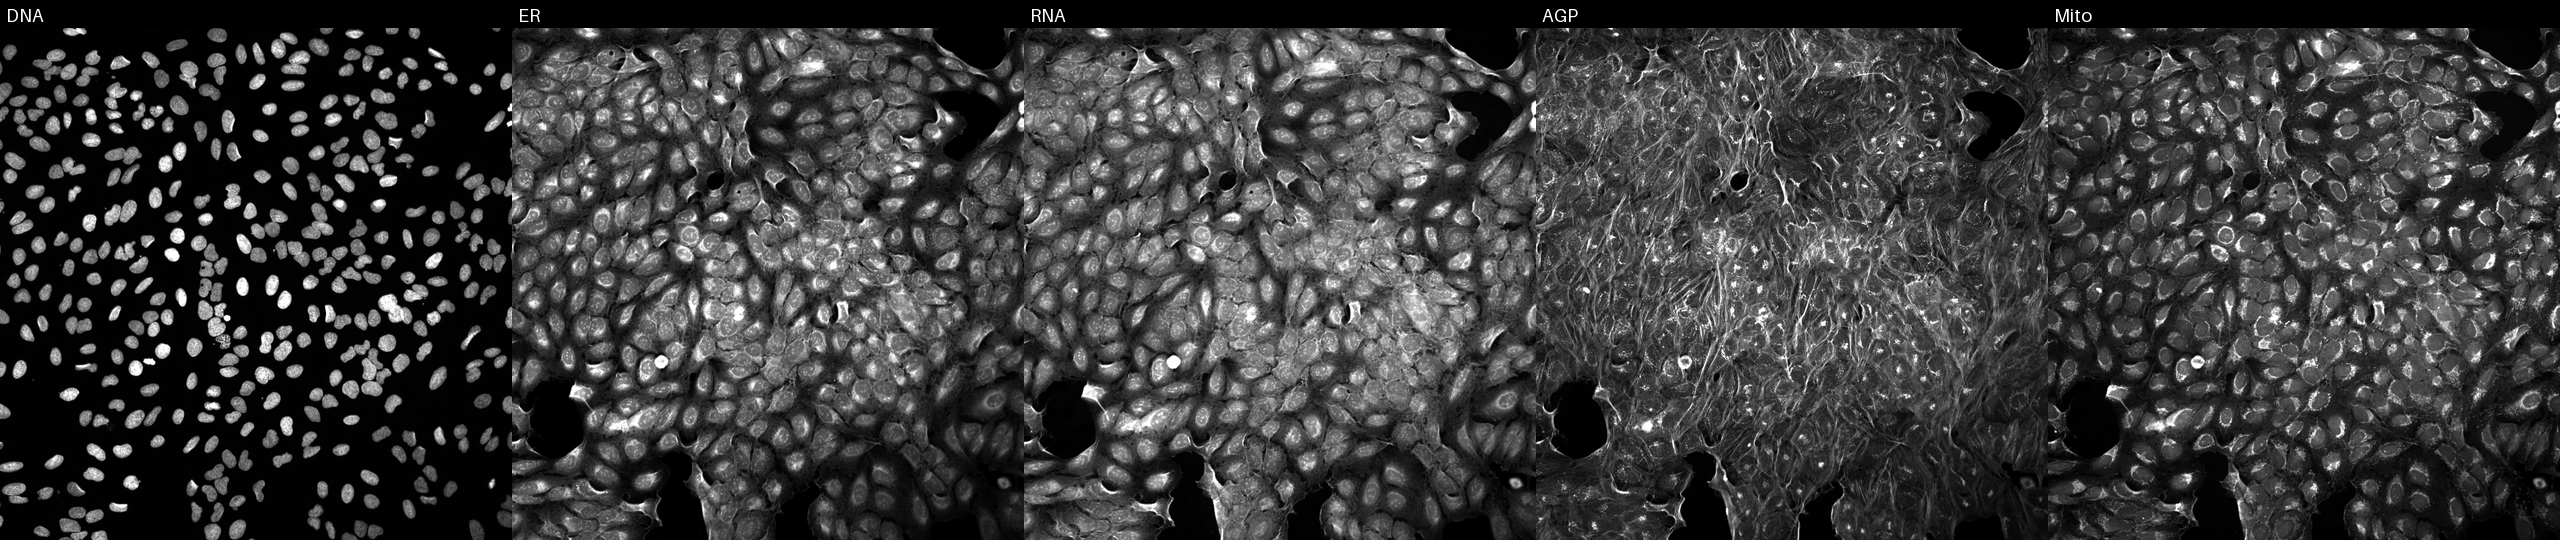
High-content fluorescence microscopy (Cell Painting). Cell line: U2OS. Perturbation: perturbed with a small-molecule compound (InChIKey NYNZQNWKBKUAII-UHFFFAOYSA-N) [SMILES: O=C(Nc1cnn2ccc(N3CCCC3c3cc(F)ccc3F)nc12)N1CCC(O)C1] (JUMP id JCP2022_062184). From left to right: DNA, ER, RNA, AGP, and Mito. Source 5, plate ACPJUM012, well O21.